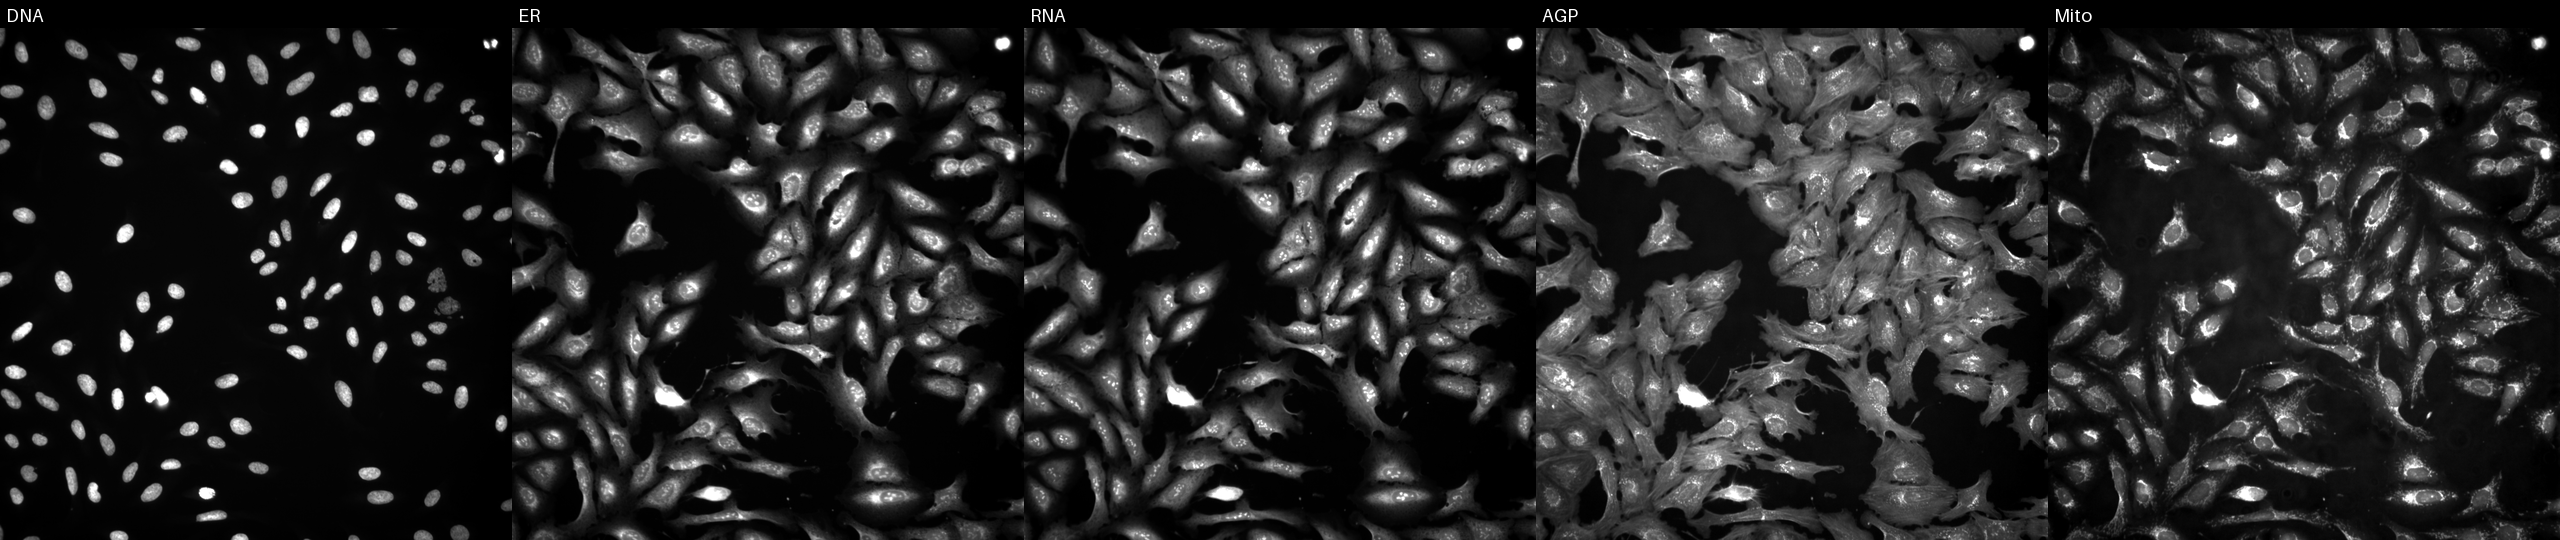
High-content fluorescence microscopy (Cell Painting). Cell line: U2OS. Perturbation: transduced with an ORF construct for EPHB6 (JUMP id JCP2022_913660). From left to right: Hoechst 33342, concanavalin A, SYTO 14, phalloidin and WGA, MitoTracker. Source 4, plate BR00123945, well A12.